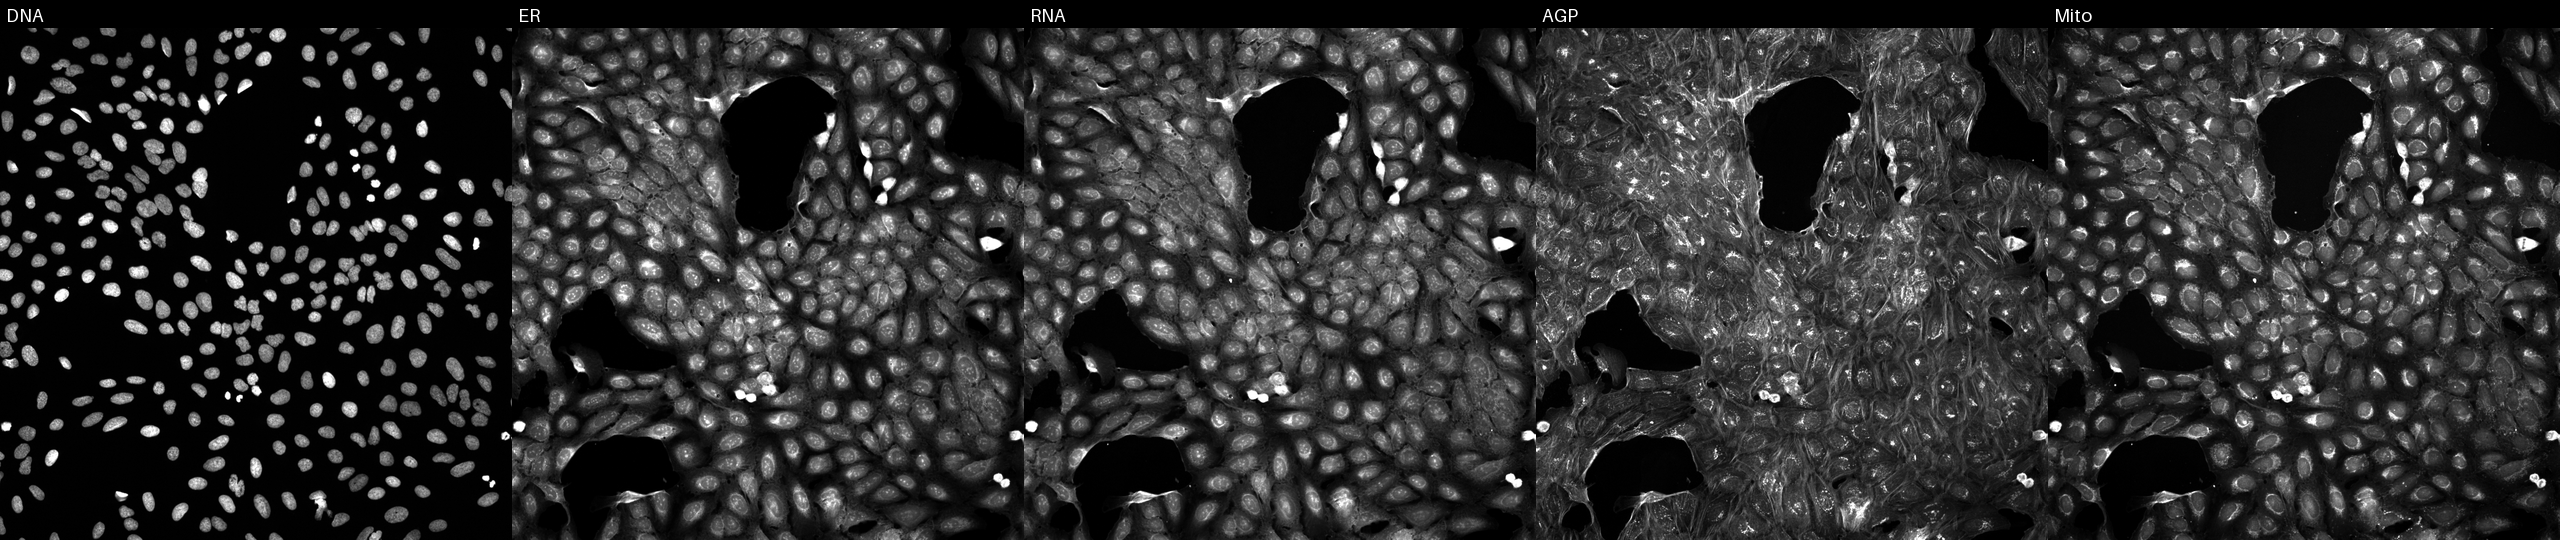
U2OS cells, Cell Painting assay, treated with a small-molecule compound (InChIKey UGQZQZMUENLSCH-UHFFFAOYSA-N) (JUMP id JCP2022_089097). From left to right: DNA (nuclei); ER (endoplasmic reticulum); RNA (nucleoli and cytoplasmic RNA); AGP (actin cytoskeleton, Golgi, and plasma membrane); Mito (mitochondria). Each panel is percentile-stretched 16-bit fluorescence. Source 5, plate APTJUM105, well G08.